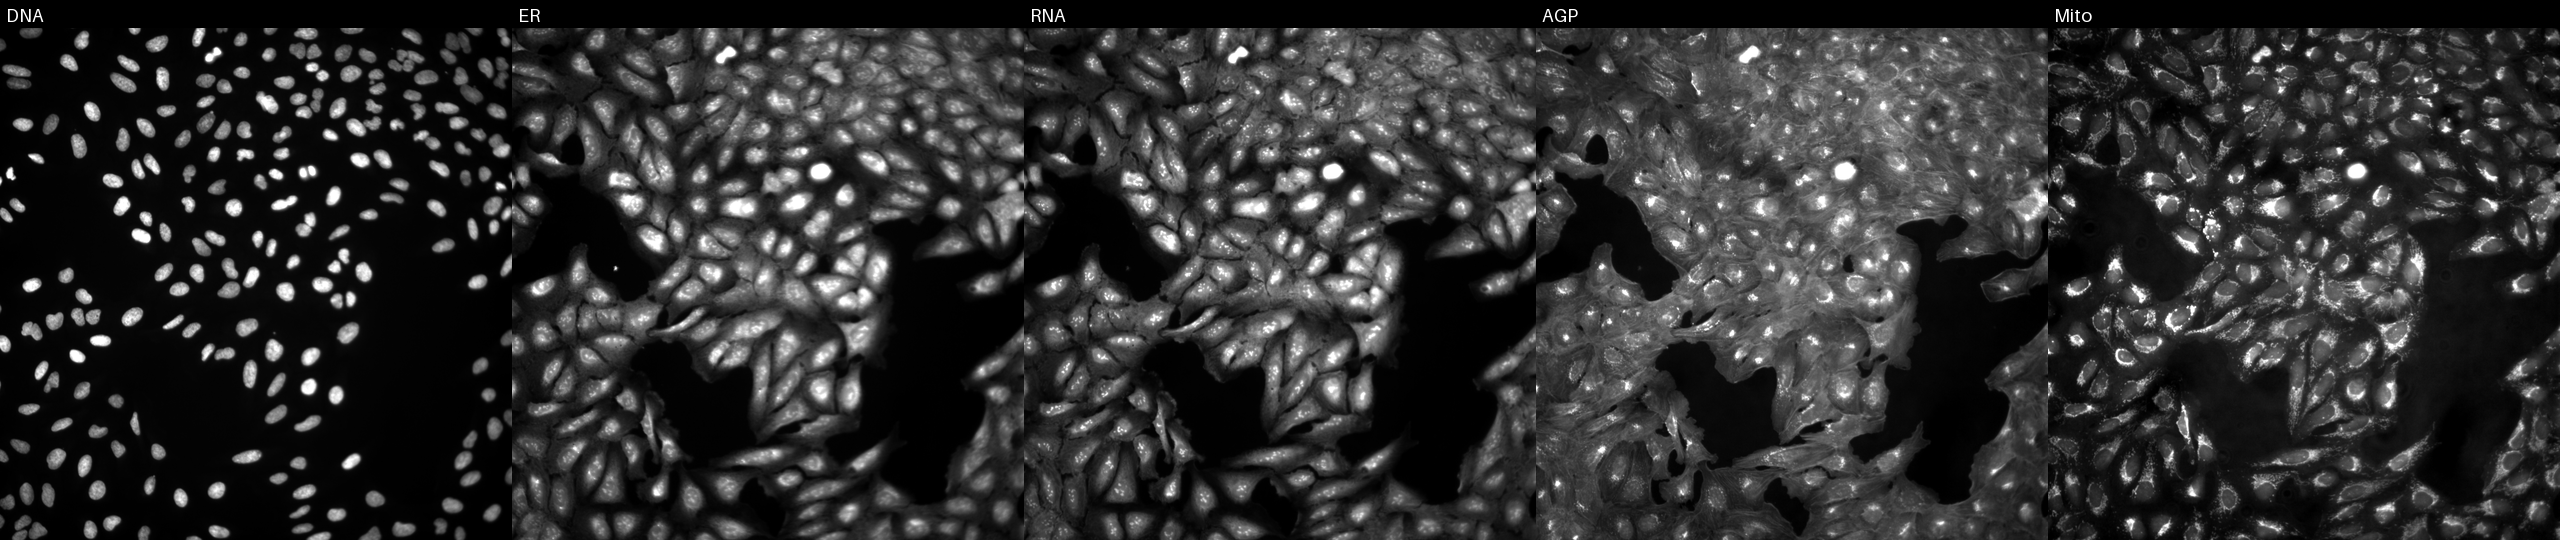
JUMP Cell Painting — ORF plate. U2OS cells in an empty control well (no perturbation) (JUMP id JCP2022_999999). Panels show, left to right, DNA, ER, RNA, AGP, and Mito.